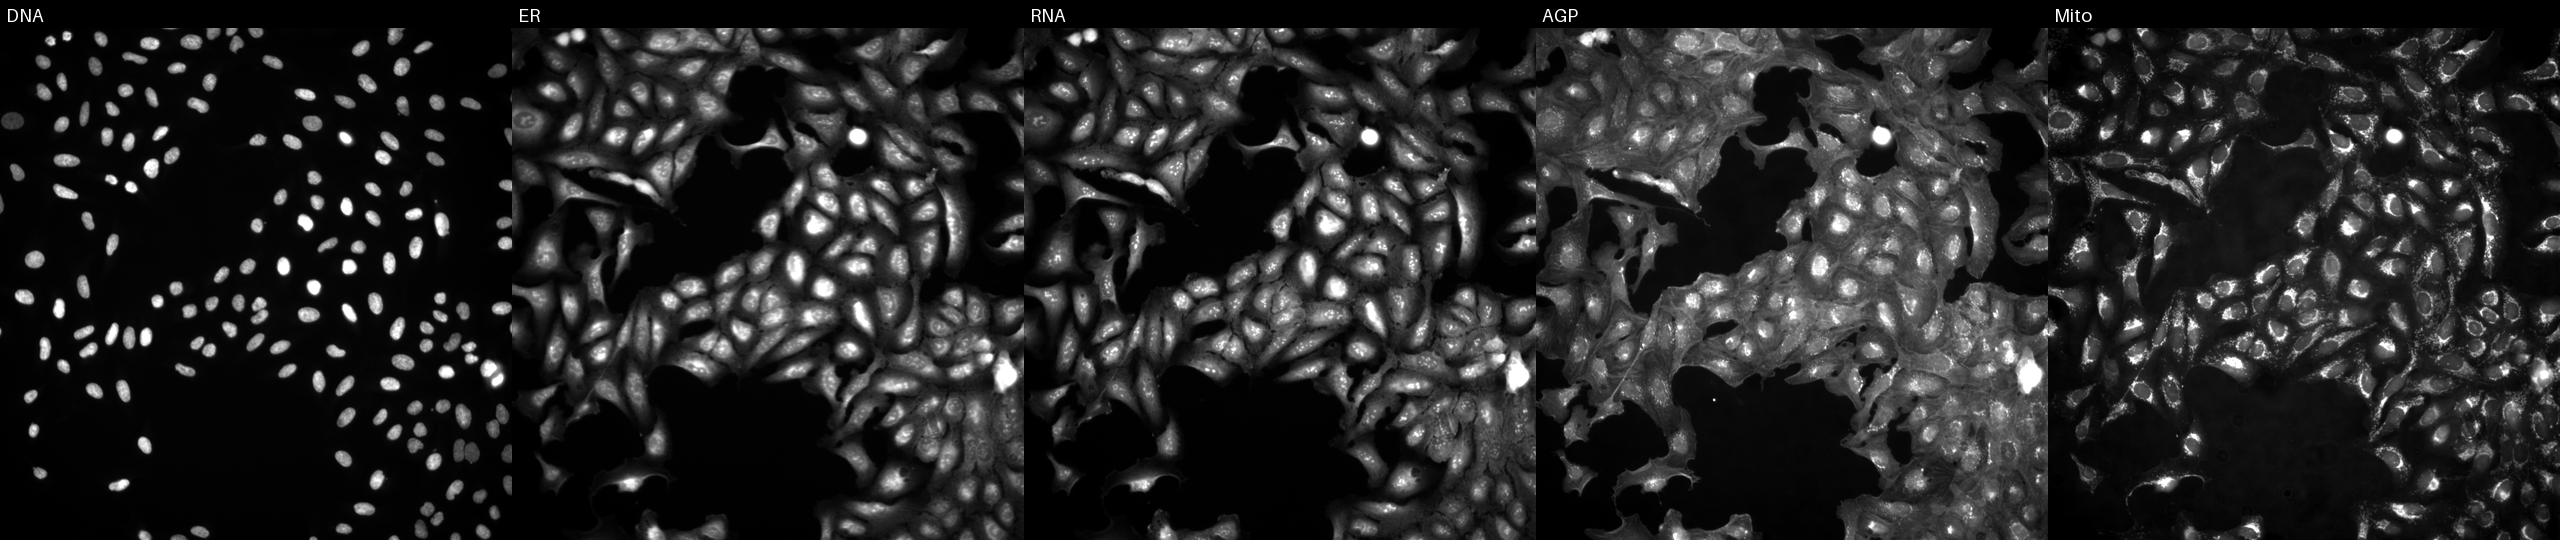
High-content fluorescence microscopy (Cell Painting). Cell line: U2OS. Perturbation: in an empty control well (no perturbation) (JUMP id JCP2022_999999). Channels (left→right): Hoechst 33342, concanavalin A, SYTO 14, phalloidin and WGA, MitoTracker.